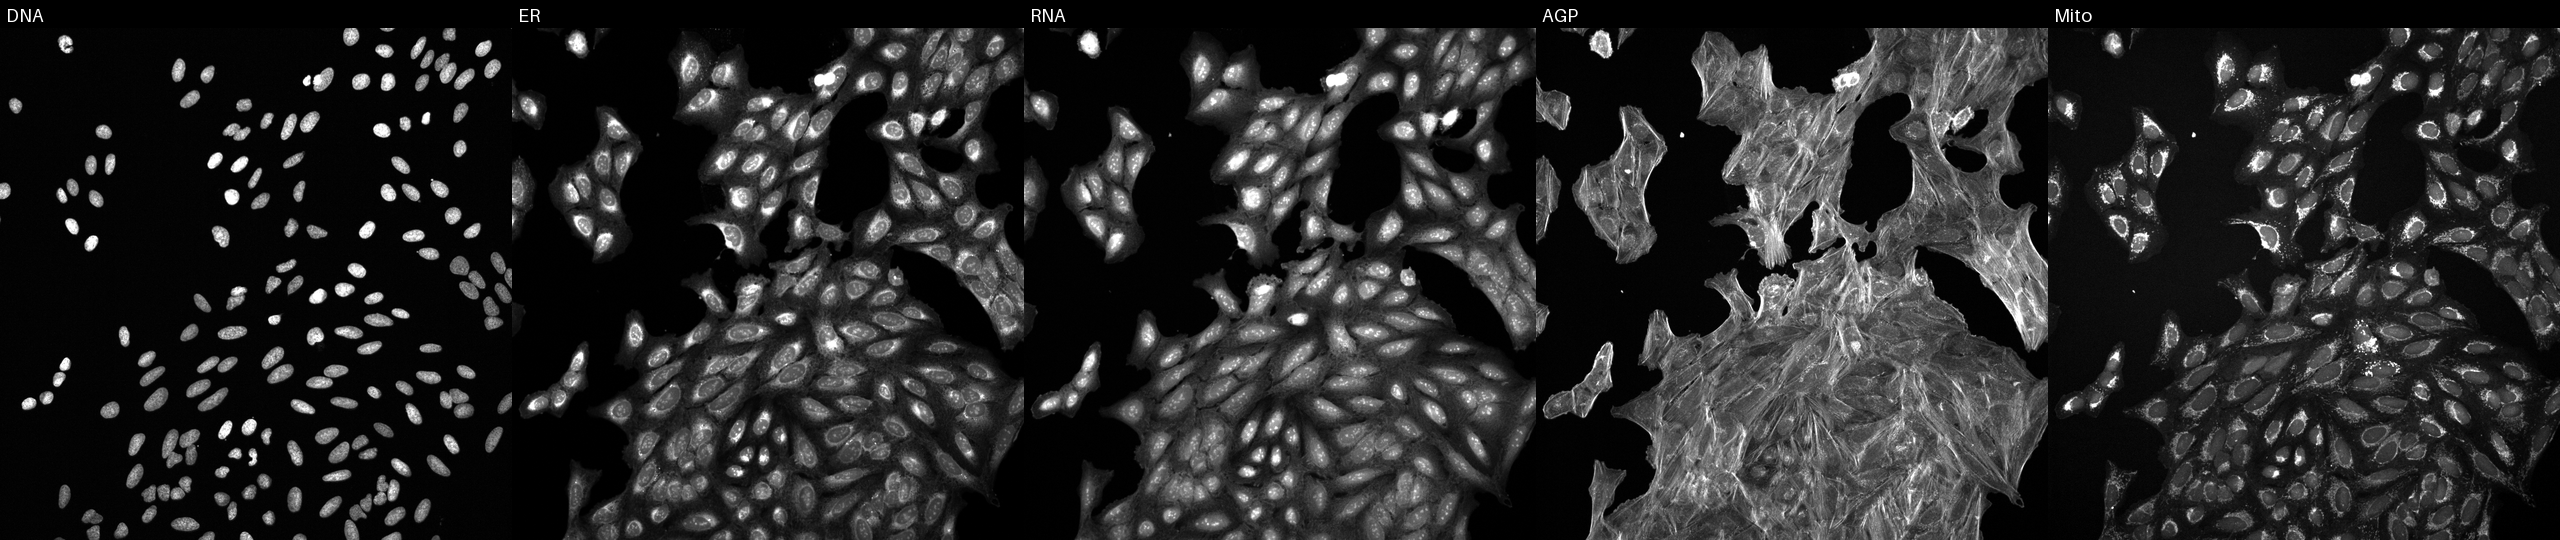
Channels (left→right): DNA (nuclei); ER (endoplasmic reticulum); RNA (nucleoli and cytoplasmic RNA); AGP (actin cytoskeleton, Golgi, and plasma membrane); Mito (mitochondria). U2OS osteosarcoma cells treated with dexamethasone (positive-control compound). Cell Painting assay, JUMP-CP dataset.